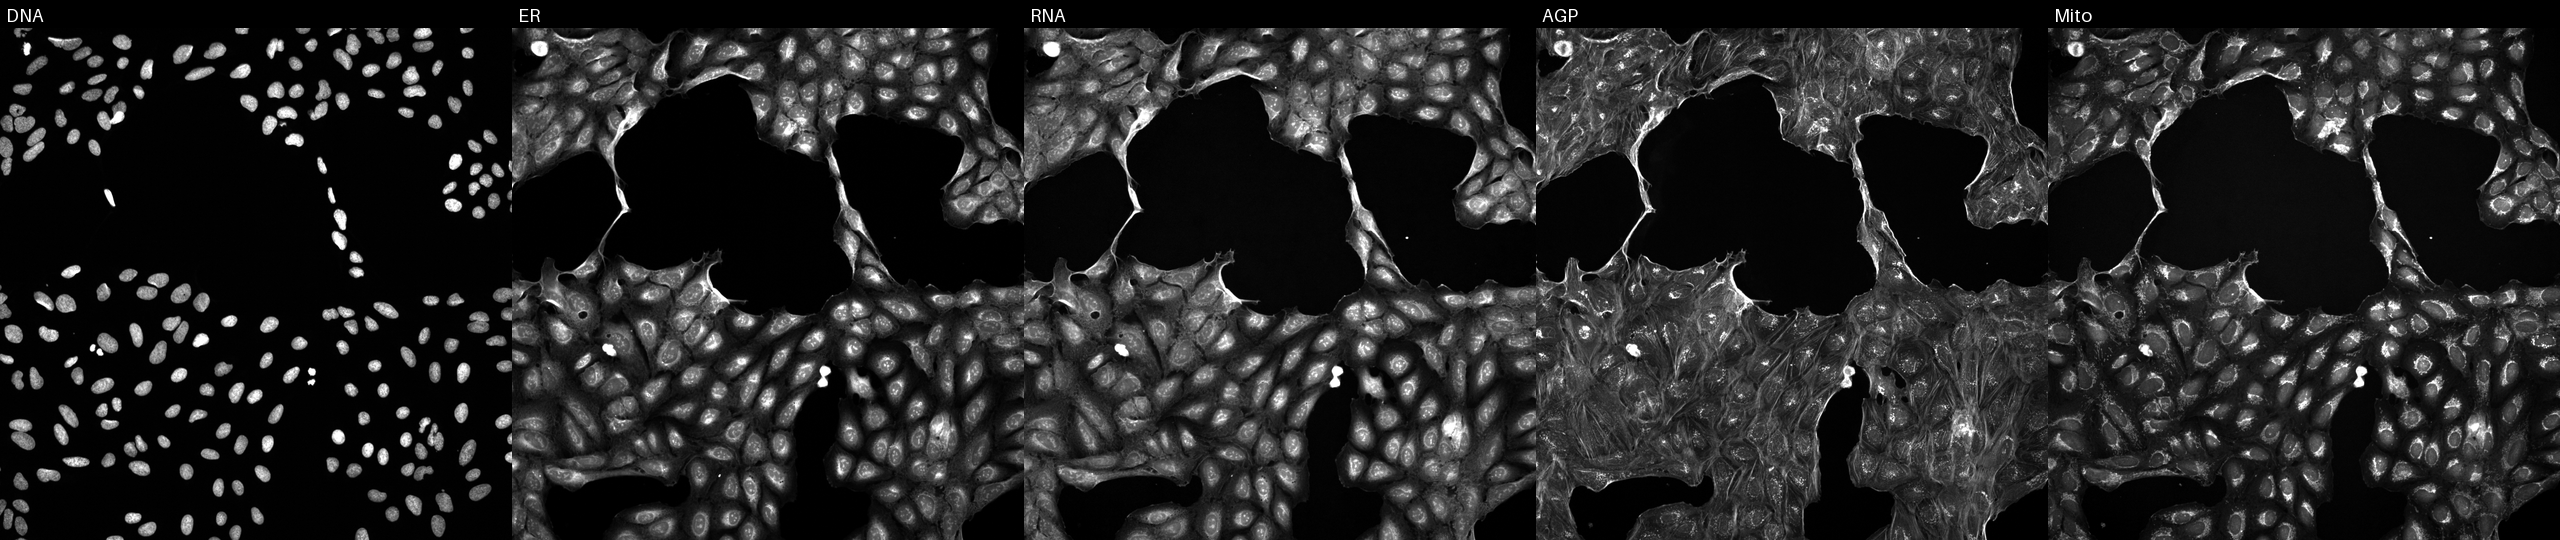
Five-channel Cell Painting image of U2OS cells treated with a small-molecule compound (InChIKey TXUZVZSFRXZGTL-UHFFFAOYSA-N). Panels show, left to right, DNA, ER, RNA, AGP, and Mito.